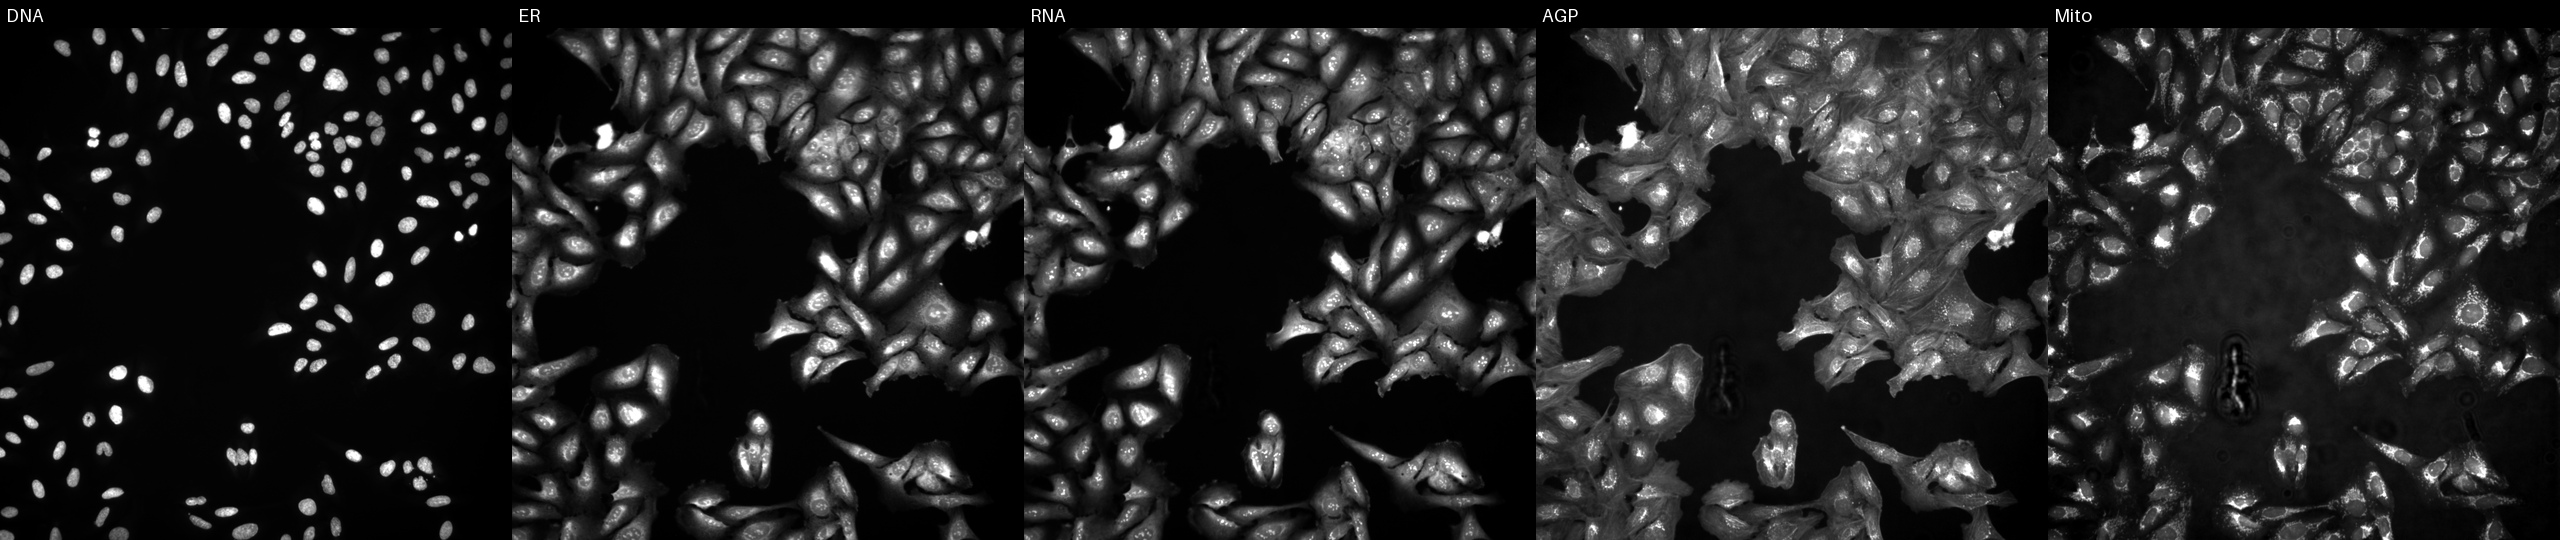
Five-channel Cell Painting image of U2OS cells untreated (empty-well control). The five panels, left to right, show DNA, ER, RNA, AGP, and Mito. Source 4, plate BR00124793, well D08.